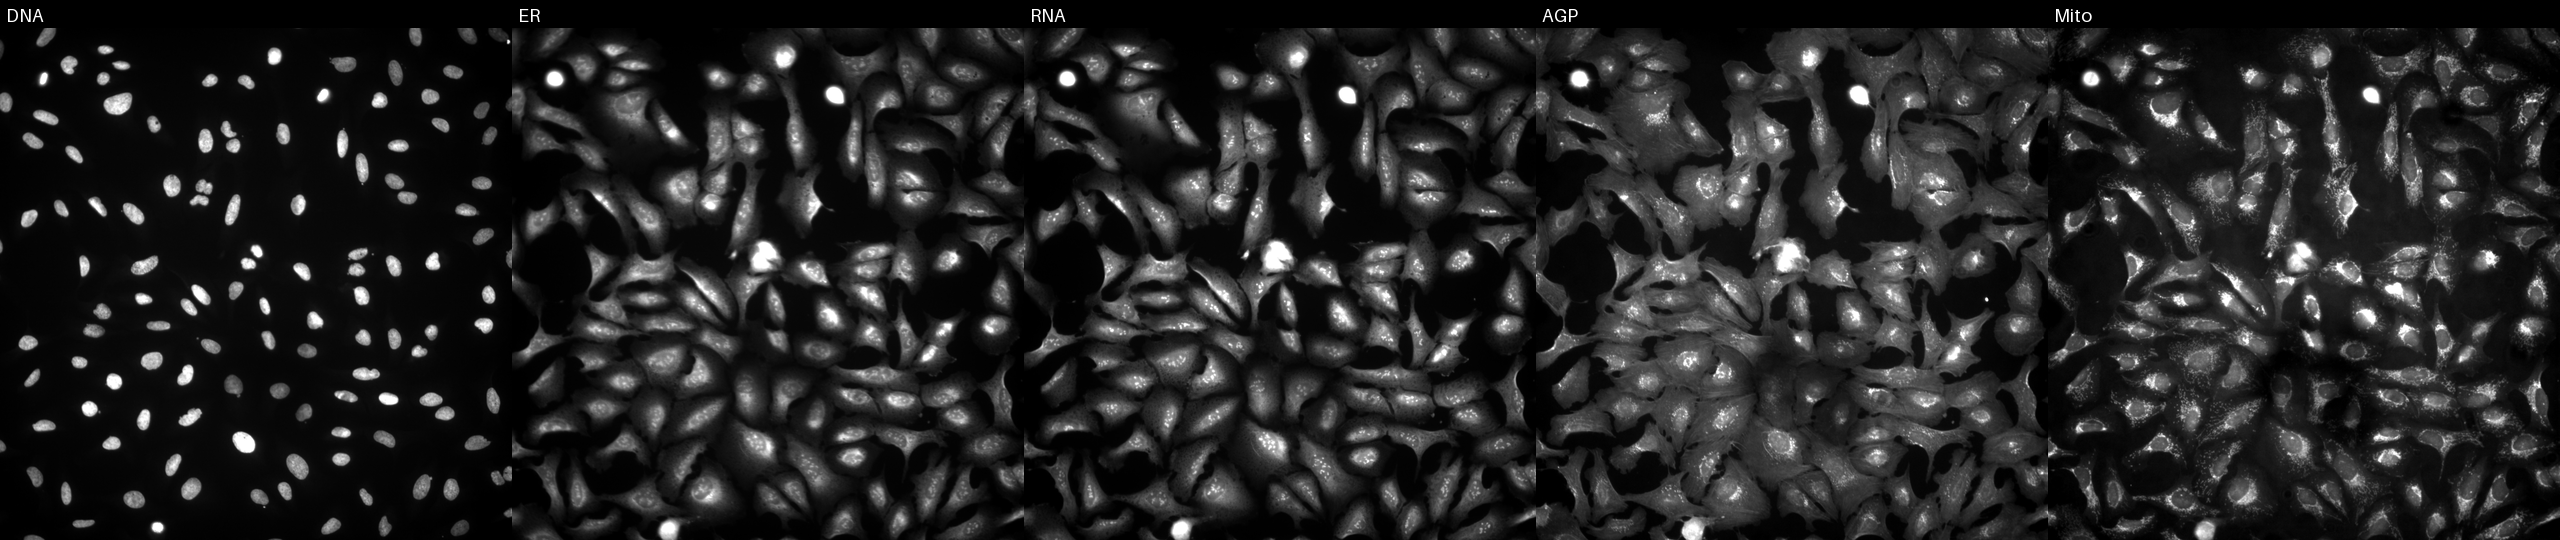
High-content fluorescence microscopy (Cell Painting). Cell line: U2OS. Perturbation: with LOC102725009 overexpressed (ORF) (JUMP id JCP2022_914005). The five panels, left to right, show DNA, ER, RNA, AGP, and Mito.